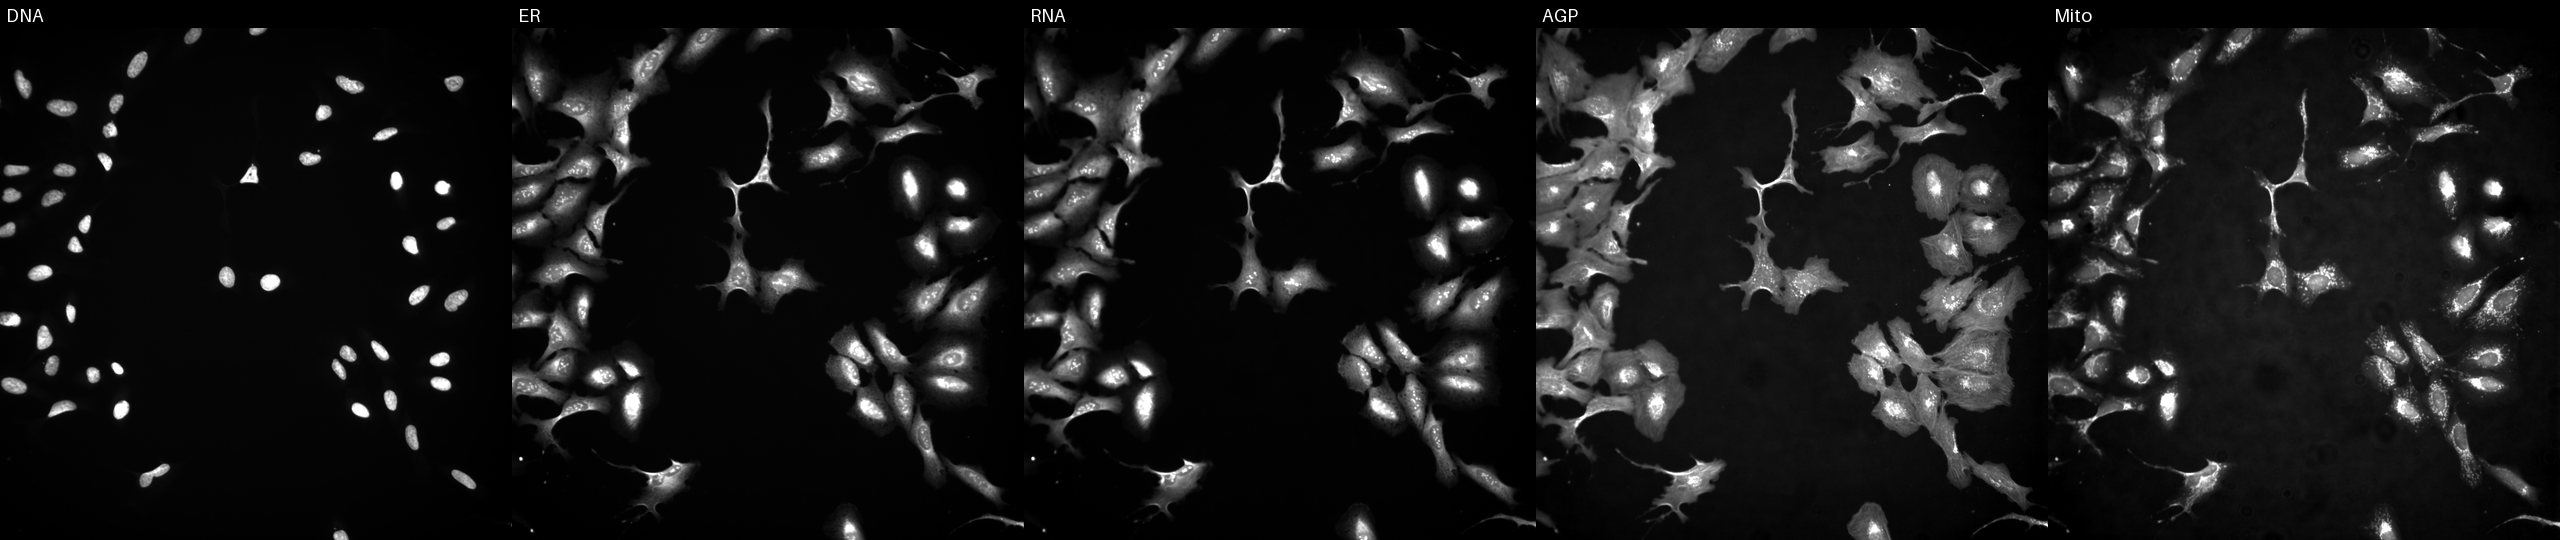
High-content fluorescence microscopy (Cell Painting). Cell line: U2OS. Perturbation: with CCL4 overexpressed (ORF). The five panels, left to right, show DNA (nuclei); ER (endoplasmic reticulum); RNA (nucleoli and cytoplasmic RNA); AGP (actin cytoskeleton, Golgi, and plasma membrane); Mito (mitochondria).